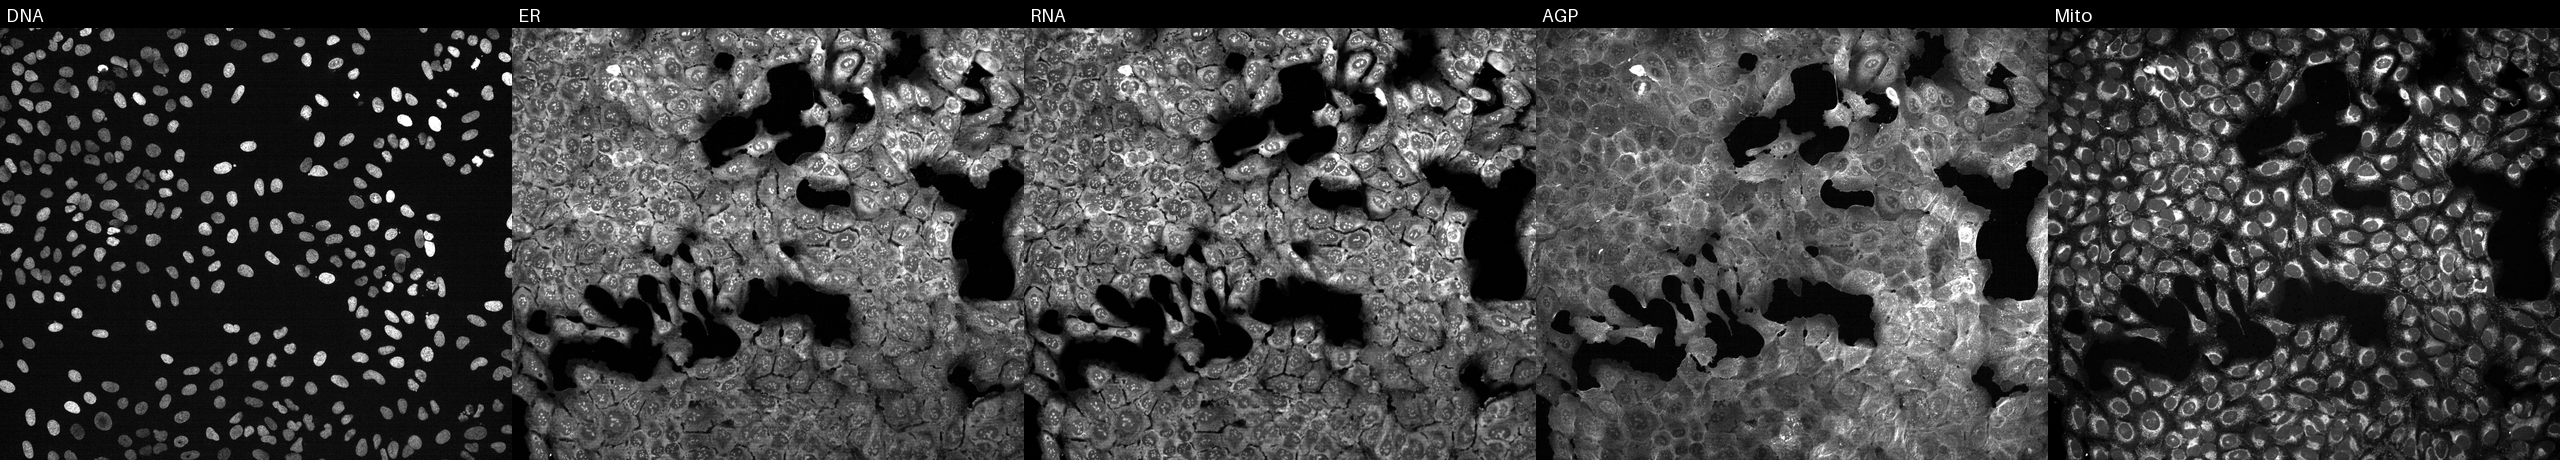
U2OS cells, Cell Painting assay, CRISPR-edited to disrupt TIMP3 (JUMP id JCP2022_807089). The five panels, left to right, show DNA, ER, RNA, AGP, and Mito. Each panel is percentile-stretched 16-bit fluorescence.